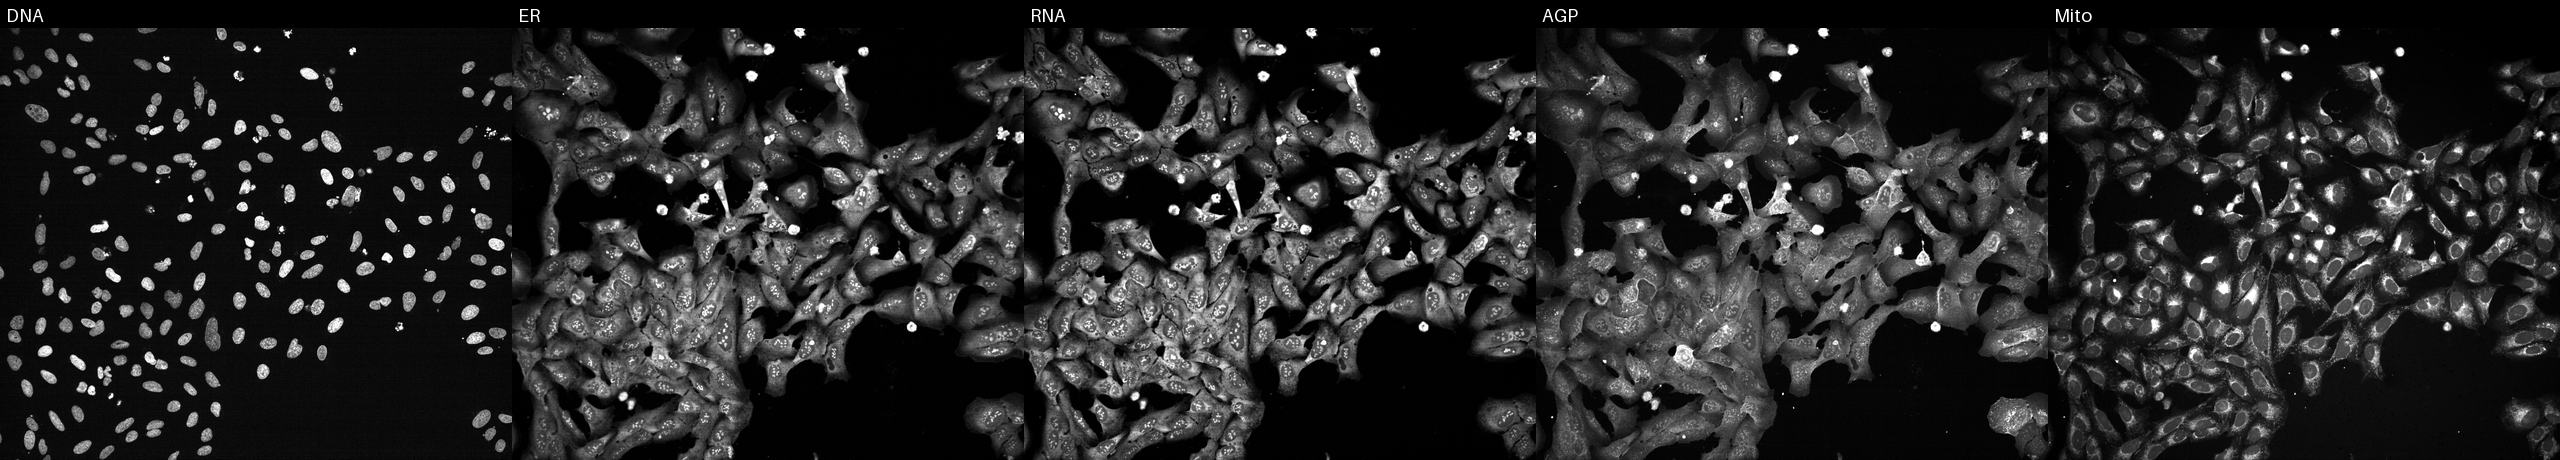
U2OS cells, Cell Painting assay, CRISPR-edited to disrupt POLR2D (JUMP id JCP2022_805345). Panels show, left to right, Hoechst 33342, concanavalin A, SYTO 14, phalloidin and WGA, MitoTracker. Each panel is percentile-stretched 16-bit fluorescence.